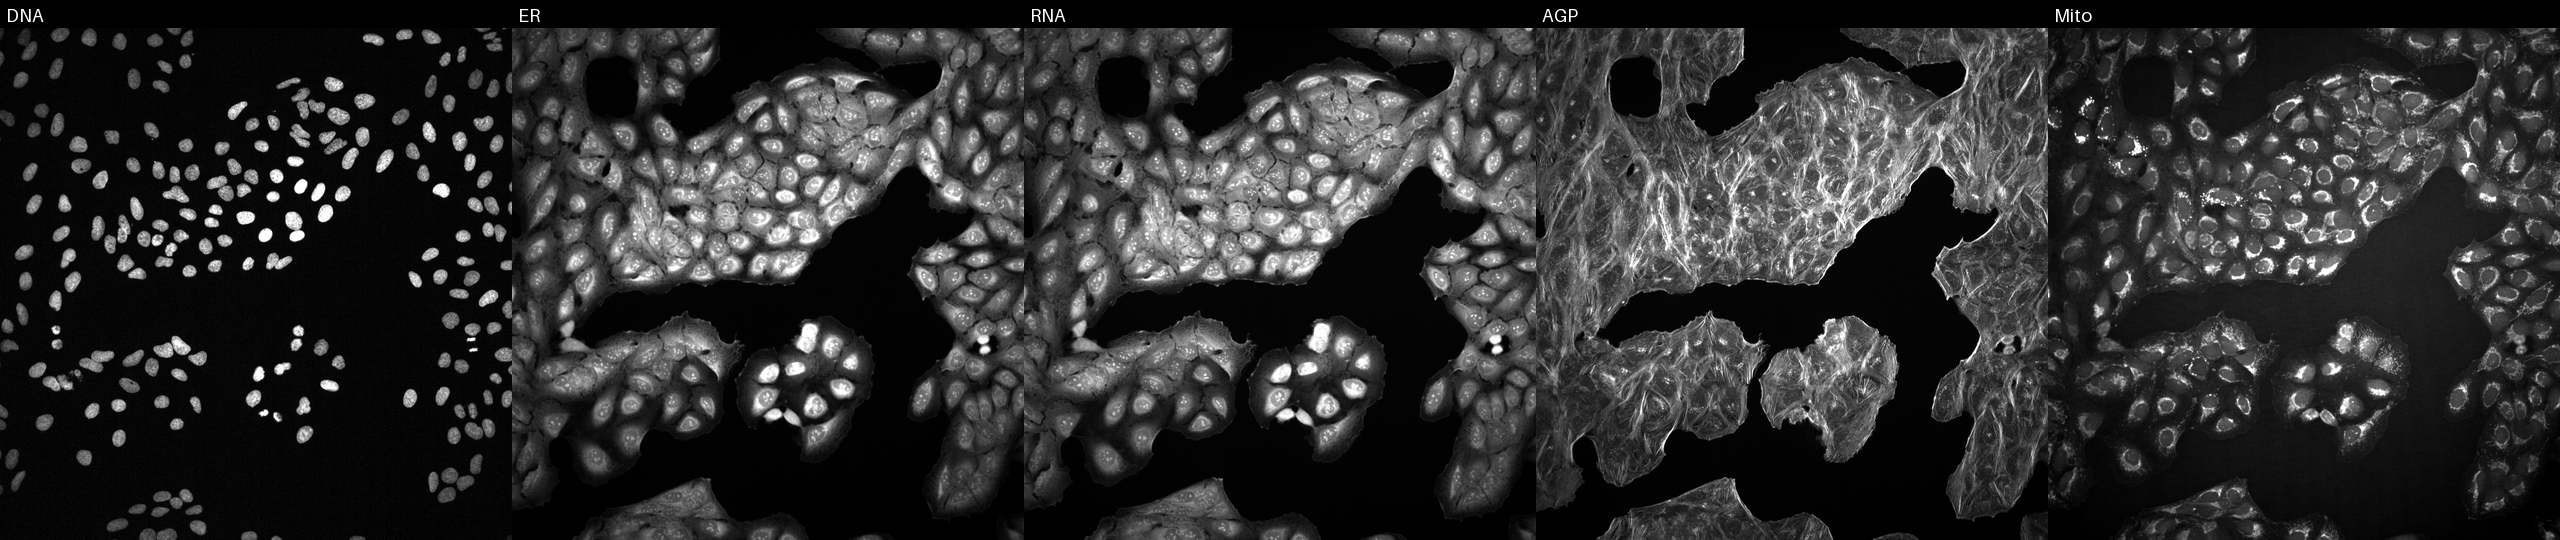
Channels (left→right): Hoechst 33342, concanavalin A, SYTO 14, phalloidin and WGA, MitoTracker. U2OS osteosarcoma cells with an unidentified perturbation (not annotated in JUMP metadata). Cell Painting assay, JUMP-CP dataset.